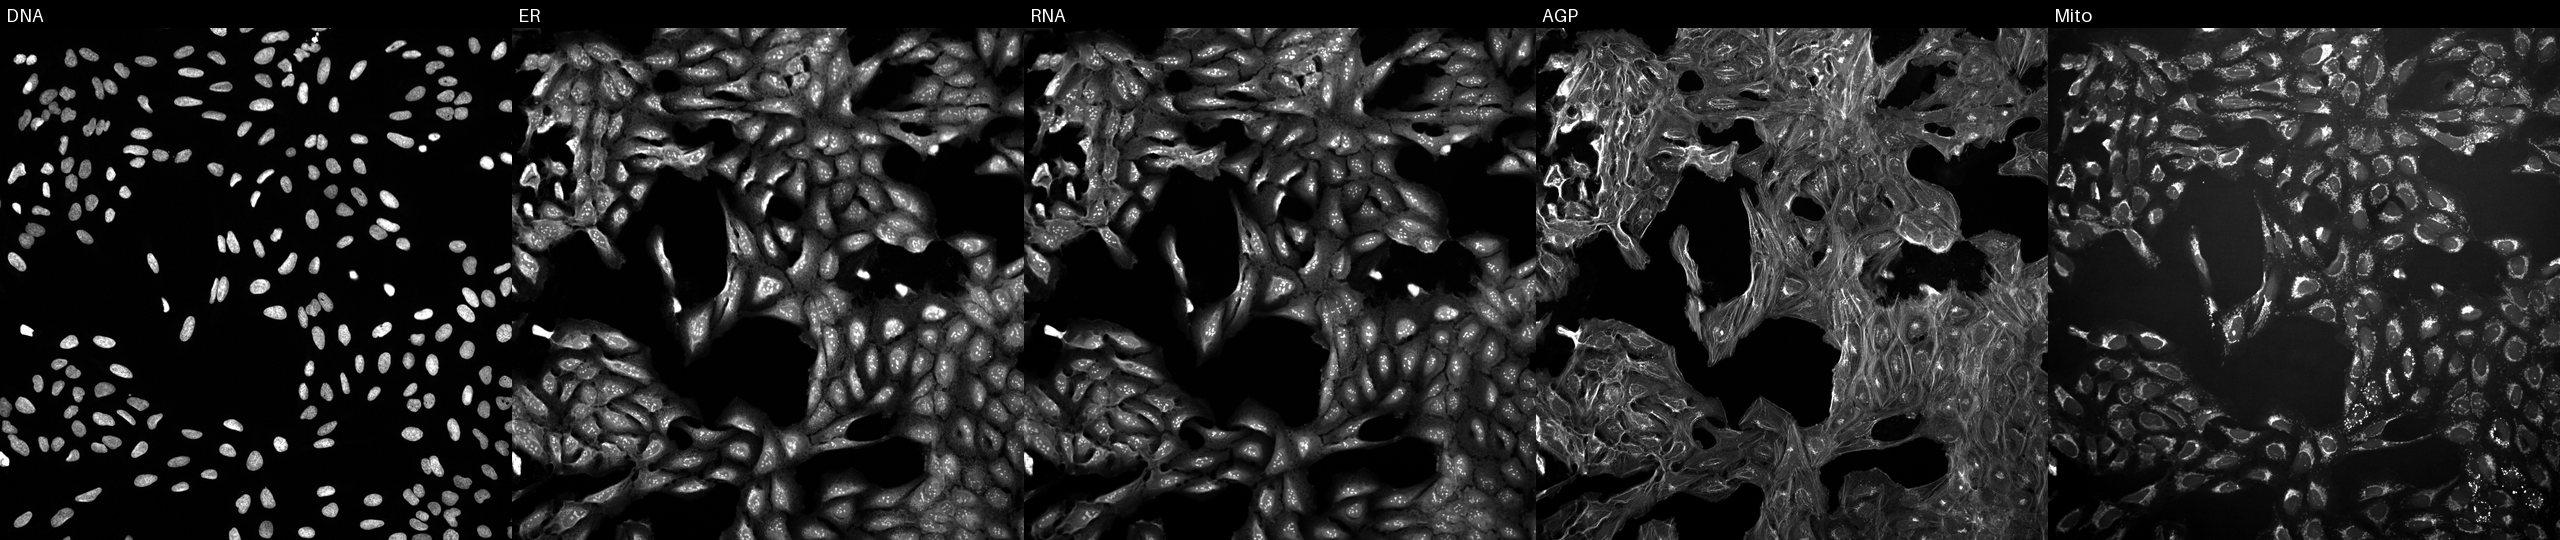
The five panels, left to right, show DNA (nuclei); ER (endoplasmic reticulum); RNA (nucleoli and cytoplasmic RNA); AGP (actin cytoskeleton, Golgi, and plasma membrane); Mito (mitochondria). U2OS osteosarcoma cells treated with a small-molecule compound. Cell Painting assay, JUMP-CP dataset.